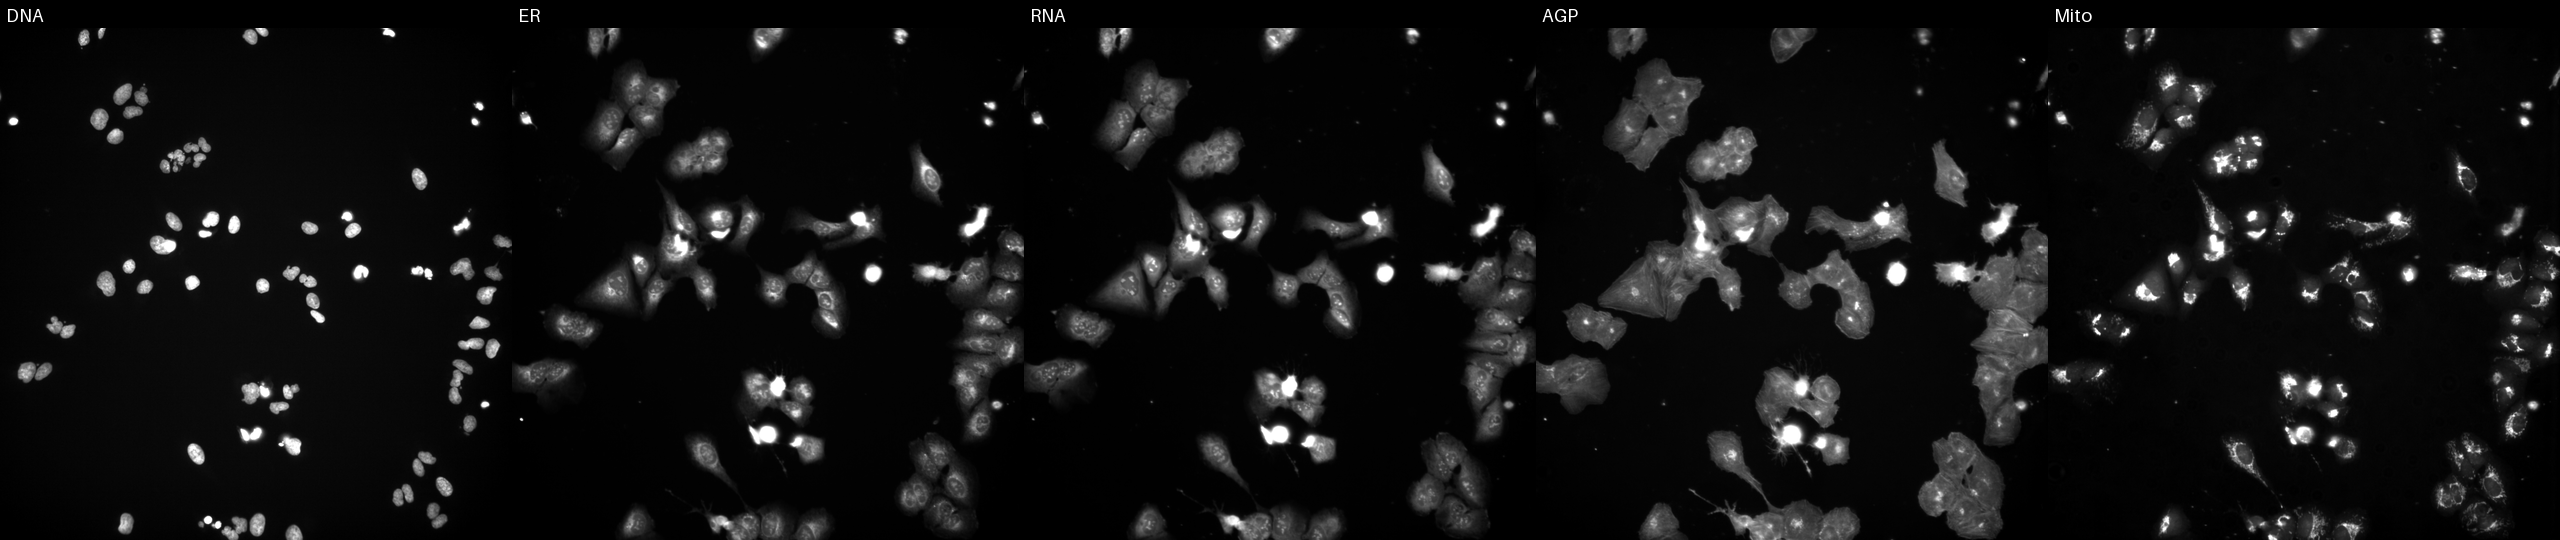
Five-channel Cell Painting image of U2OS cells perturbed with a small-molecule compound (InChIKey ASGCTENTJVTZBM-UHFFFAOYSA-N) [SMILES: Cc1cccc(C(=O)NC(C(=O)N=c2[nH]cc(C)s2)C(C)C)c1]. Panels show, left to right, Hoechst 33342, concanavalin A, SYTO 14, phalloidin and WGA, MitoTracker.